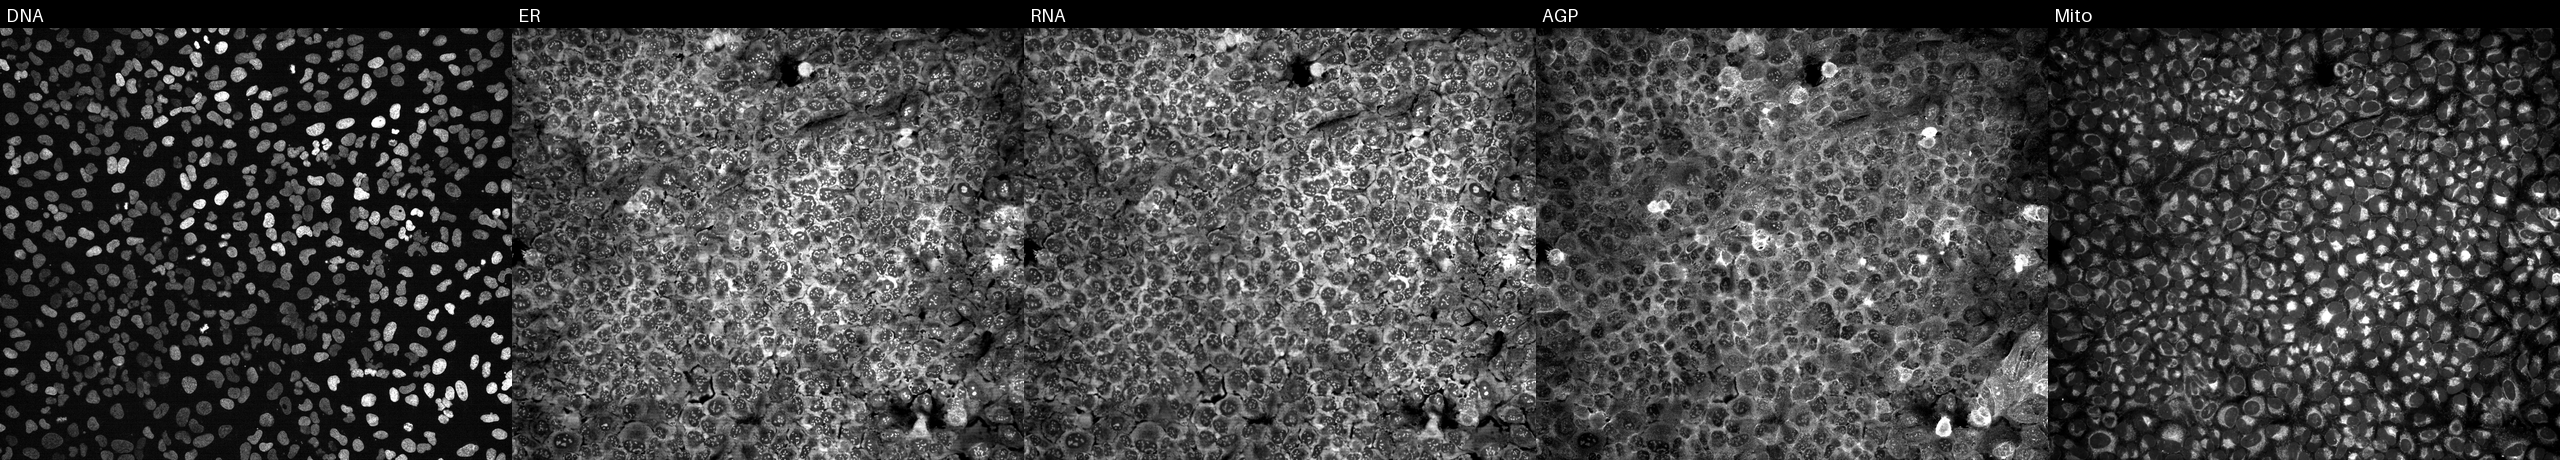
JUMP Cell Painting — CRISPR plate. U2OS cells CRISPR-edited to disrupt RAD9A. The five panels, left to right, show DNA, ER, RNA, AGP, and Mito.